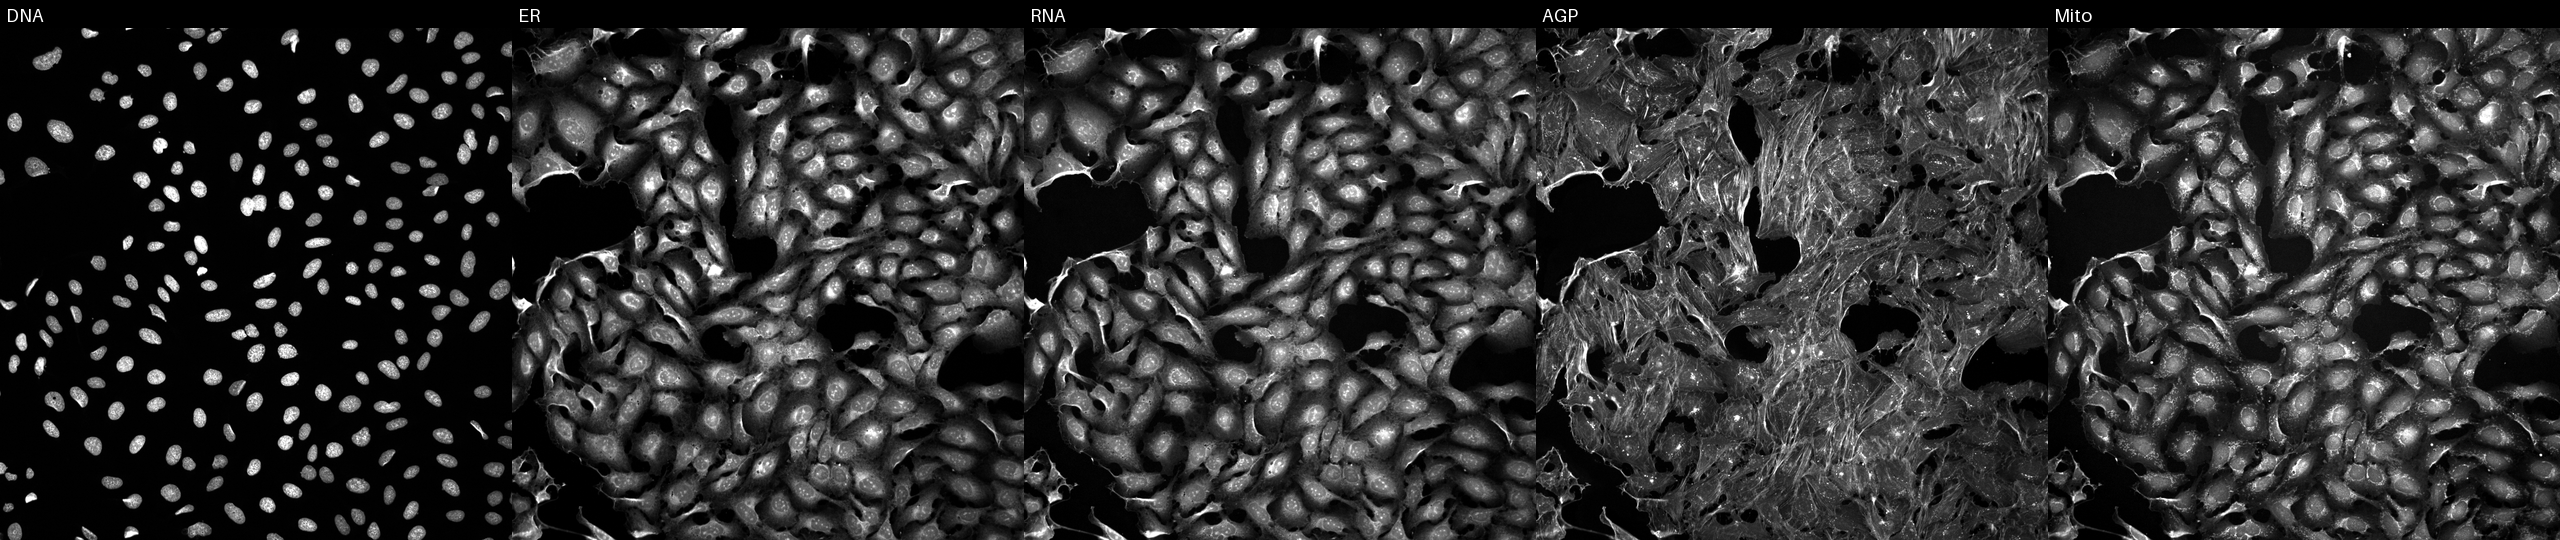
Five-channel Cell Painting image of U2OS cells exposed to the positive-control compound FK-866. The five panels, left to right, show Hoechst 33342, concanavalin A, SYTO 14, phalloidin and WGA, MitoTracker.